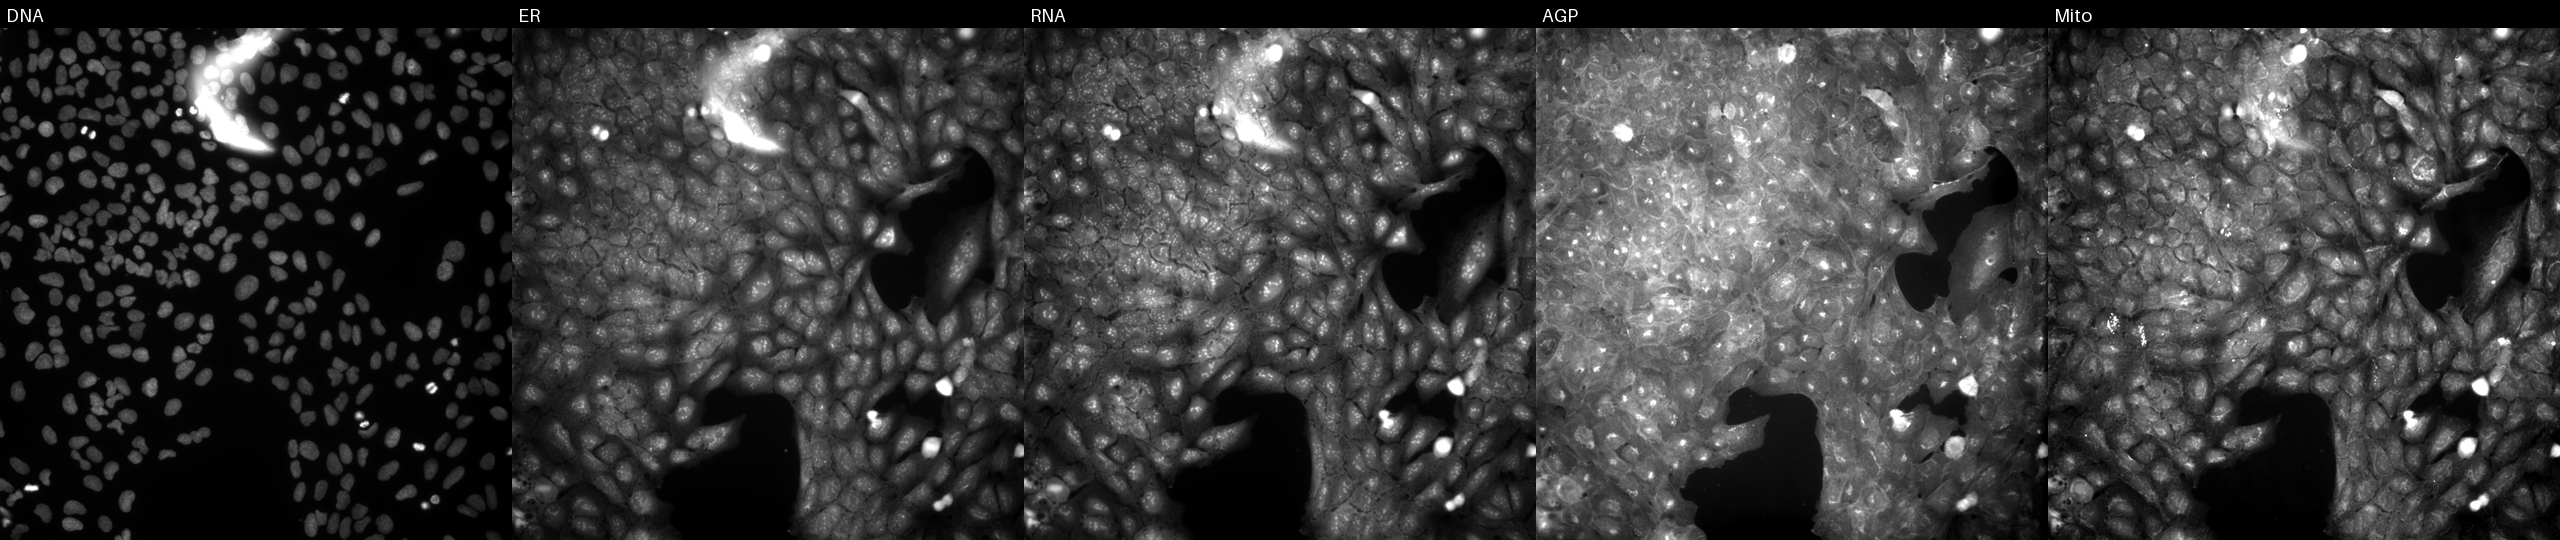
Five-channel Cell Painting image of U2OS cells treated with a small-molecule compound [SMILES: O=C(N=c1nc[nH][nH]1)c1ccc(Cl)c([N+](=O)[O-])c1]. Channels (left→right): Hoechst 33342, concanavalin A, SYTO 14, phalloidin and WGA, MitoTracker.